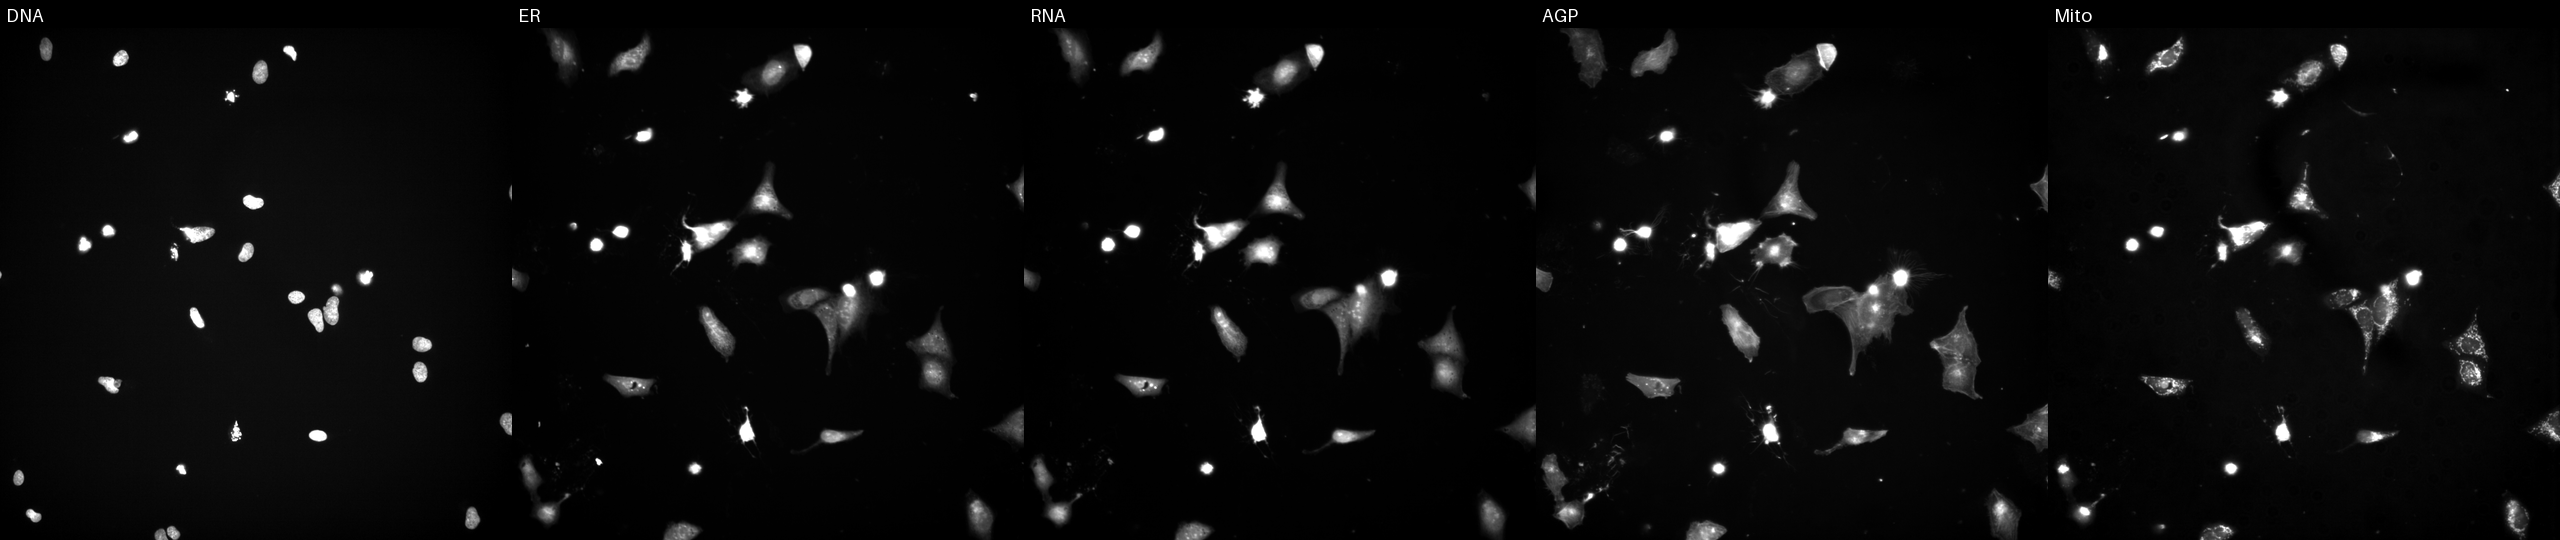
High-content fluorescence microscopy (Cell Painting). Cell line: U2OS. Perturbation: treated with a small-molecule compound. From left to right: DNA (nuclei); ER (endoplasmic reticulum); RNA (nucleoli and cytoplasmic RNA); AGP (actin cytoskeleton, Golgi, and plasma membrane); Mito (mitochondria). Source 3, plate JCPQC053, well M11.